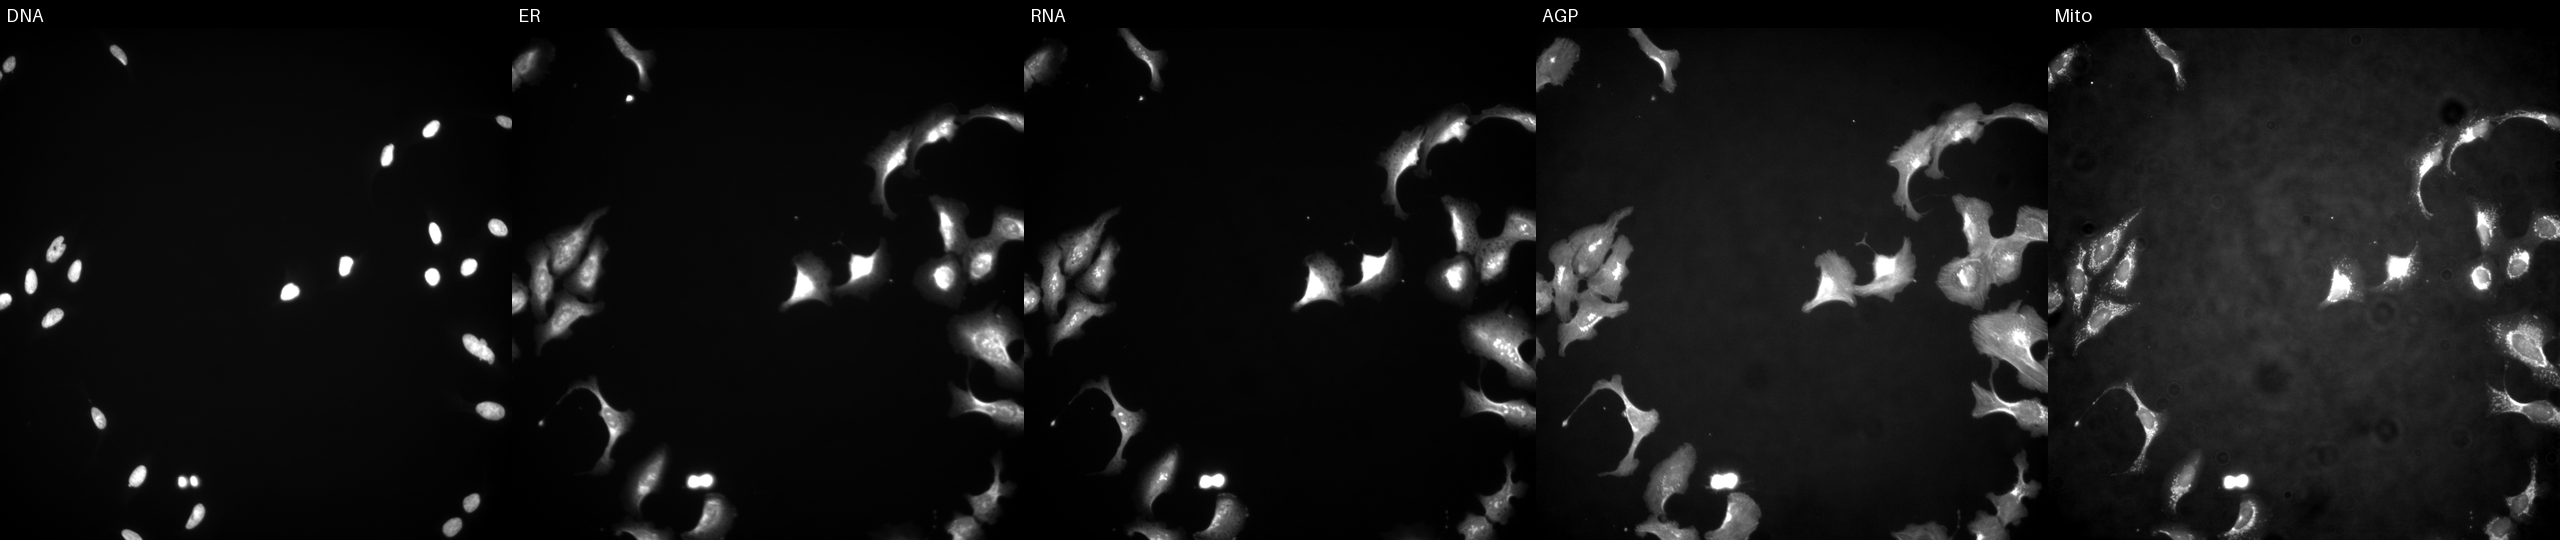
This image strip shows the five Cell Painting channels for a single field of U2OS cells with FBXL17 overexpressed (ORF) (JUMP id JCP2022_911655). Channels (left→right): DNA (nuclei); ER (endoplasmic reticulum); RNA (nucleoli and cytoplasmic RNA); AGP (actin cytoskeleton, Golgi, and plasma membrane); Mito (mitochondria). Source 4, plate BR00123509, well O13.